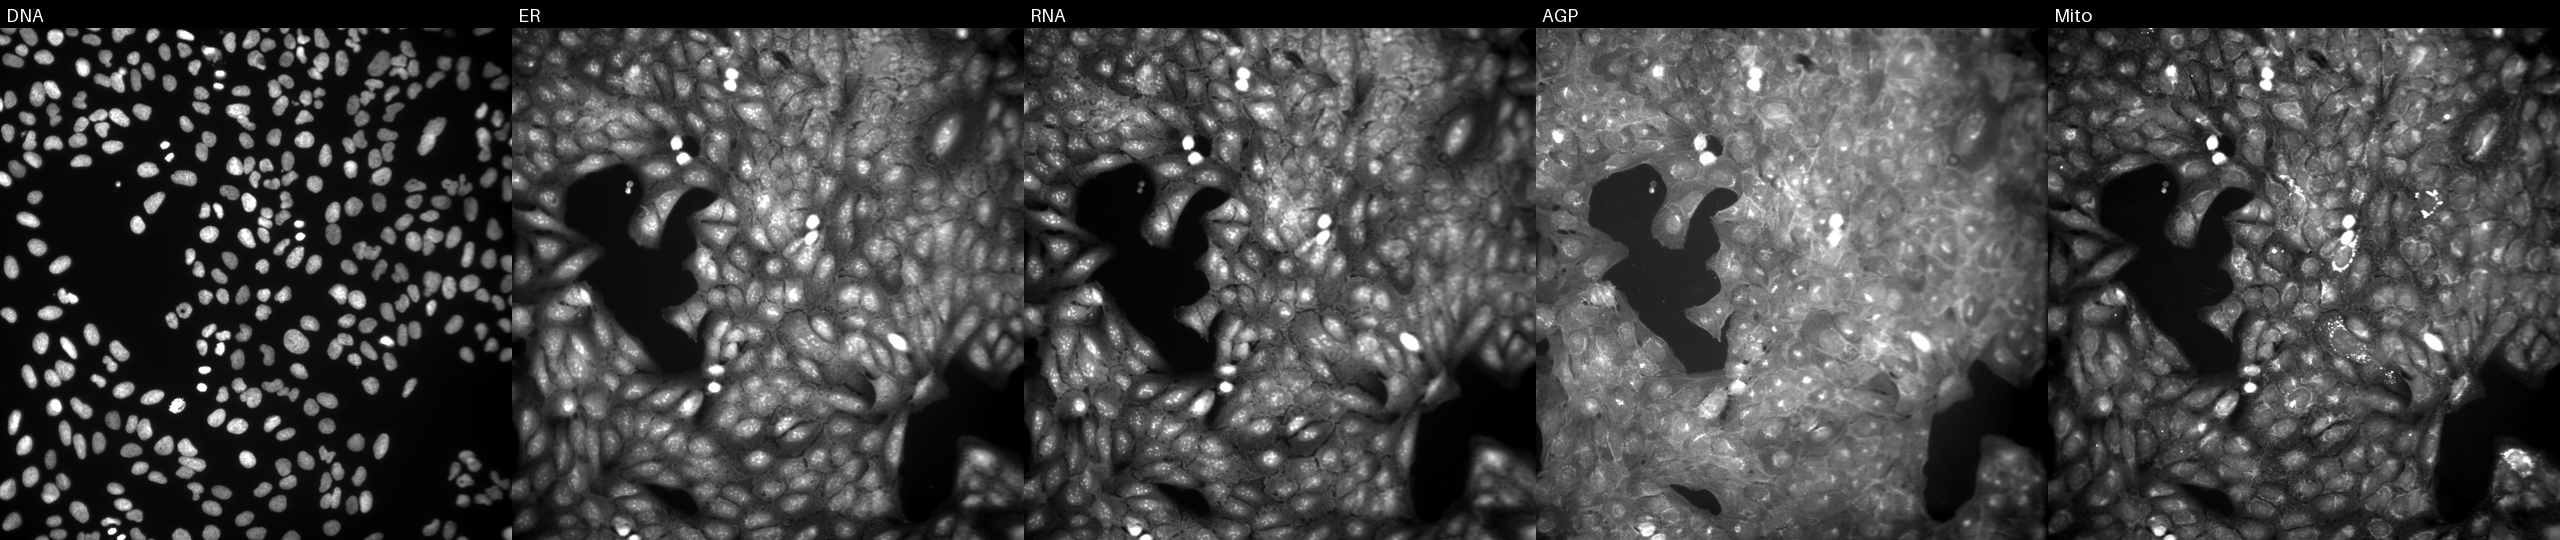
U2OS cells, Cell Painting assay, exposed to DMSO alone as a negative control (JUMP id JCP2022_033924). Panels show, left to right, DNA, ER, RNA, AGP, and Mito. Each panel is percentile-stretched 16-bit fluorescence.